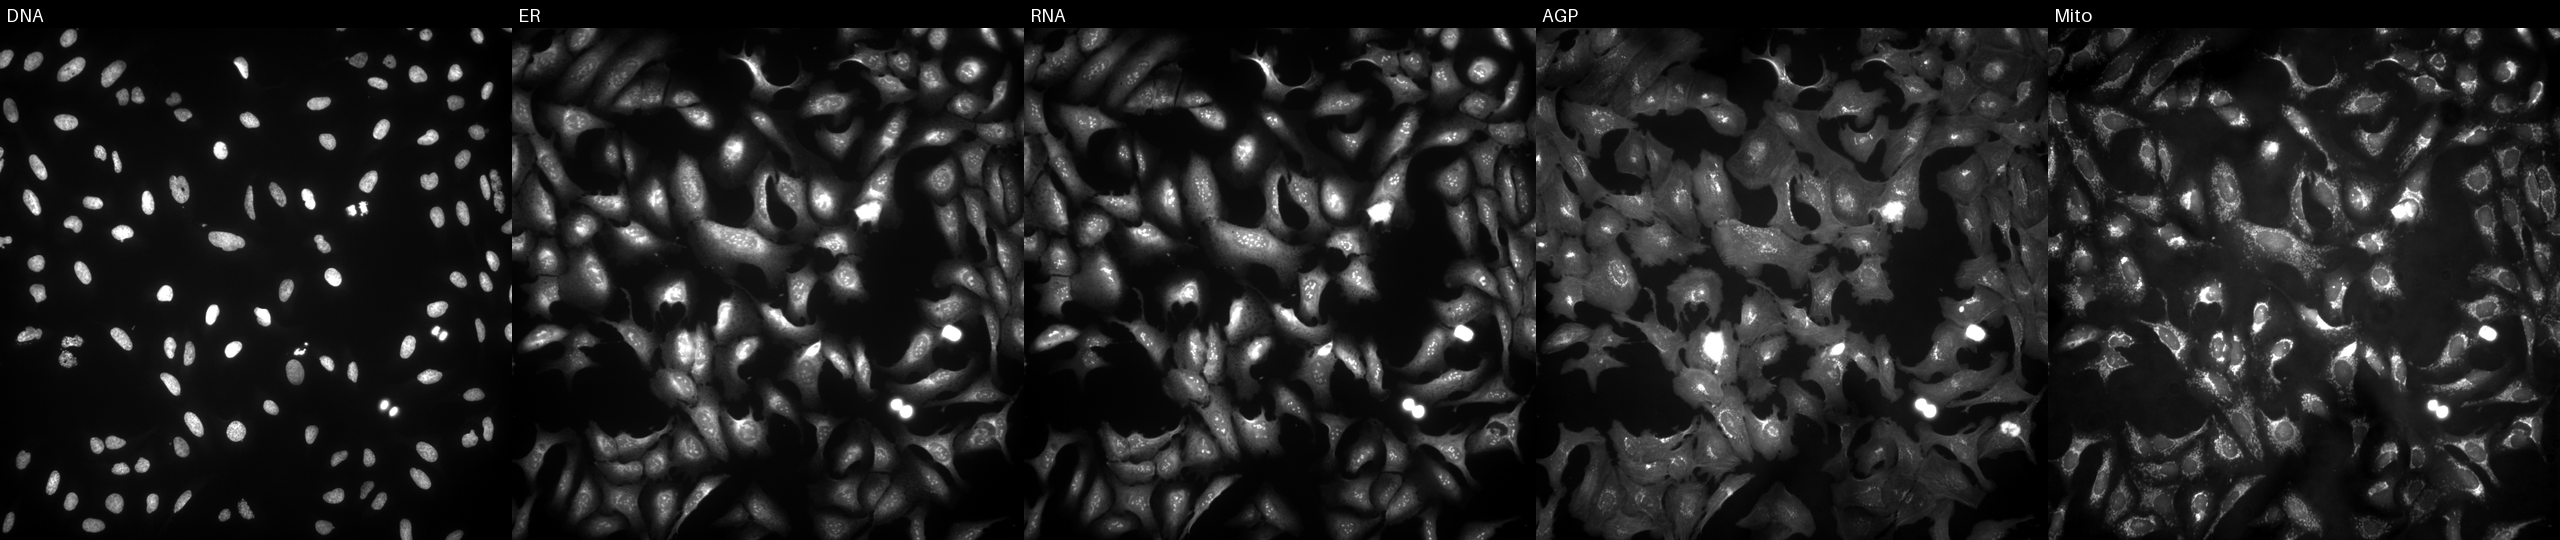
Five-channel Cell Painting image of U2OS cells transduced with an ORF construct for SLC39A8. From left to right: Hoechst 33342, concanavalin A, SYTO 14, phalloidin and WGA, MitoTracker.